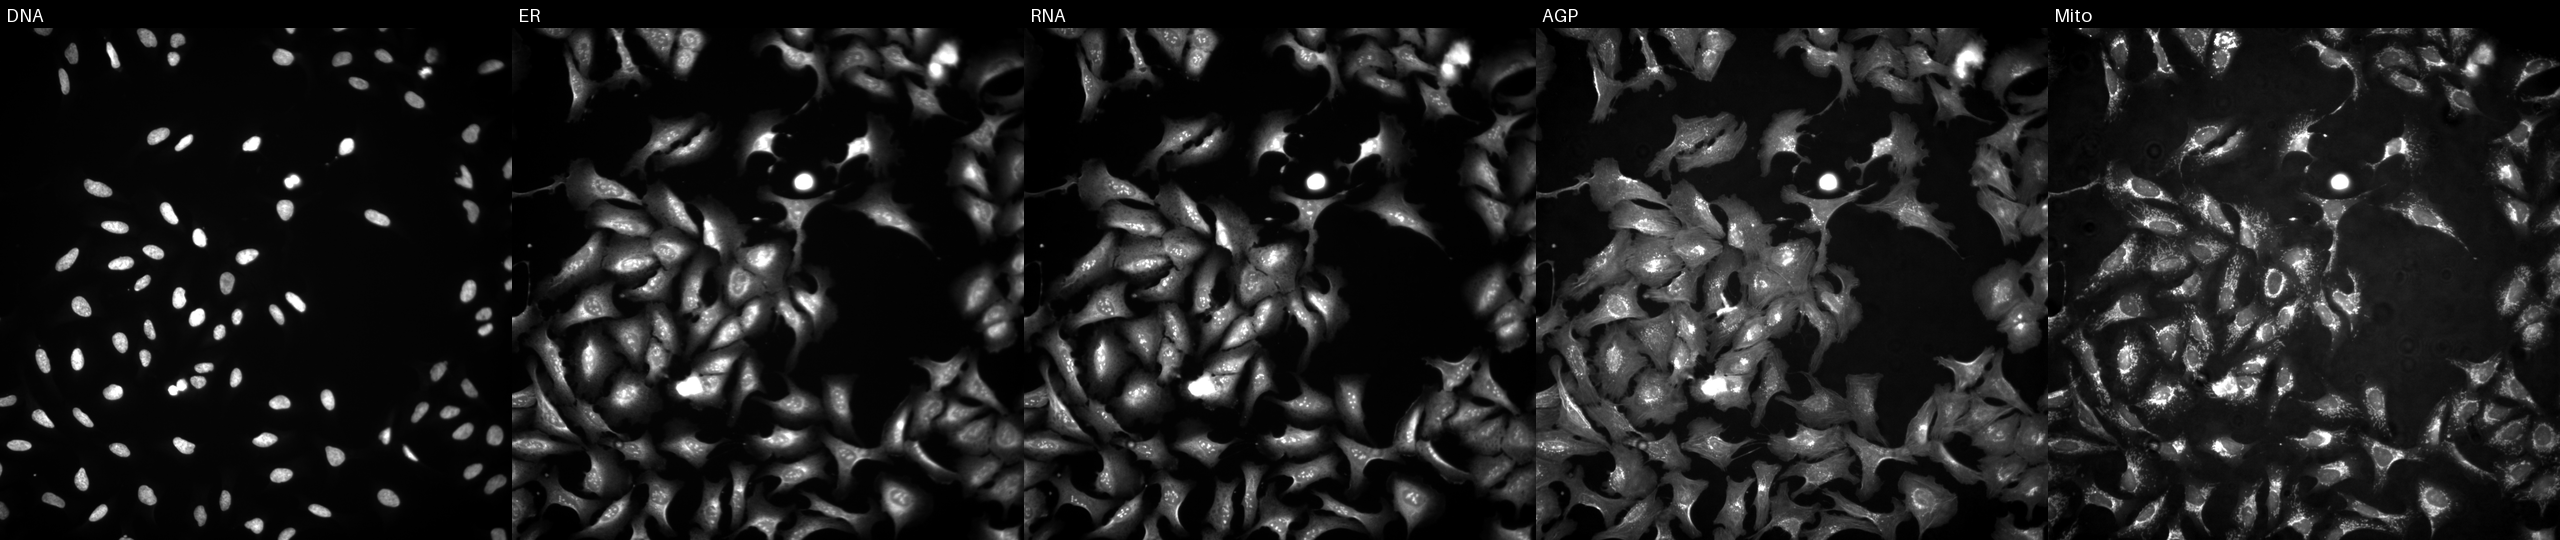
Channels (left→right): Hoechst 33342, concanavalin A, SYTO 14, phalloidin and WGA, MitoTracker. U2OS osteosarcoma cells expressing LUCIFERASE (ORF negative control). Cell Painting assay, JUMP-CP dataset. Source 4, plate BR00124787, well E22.